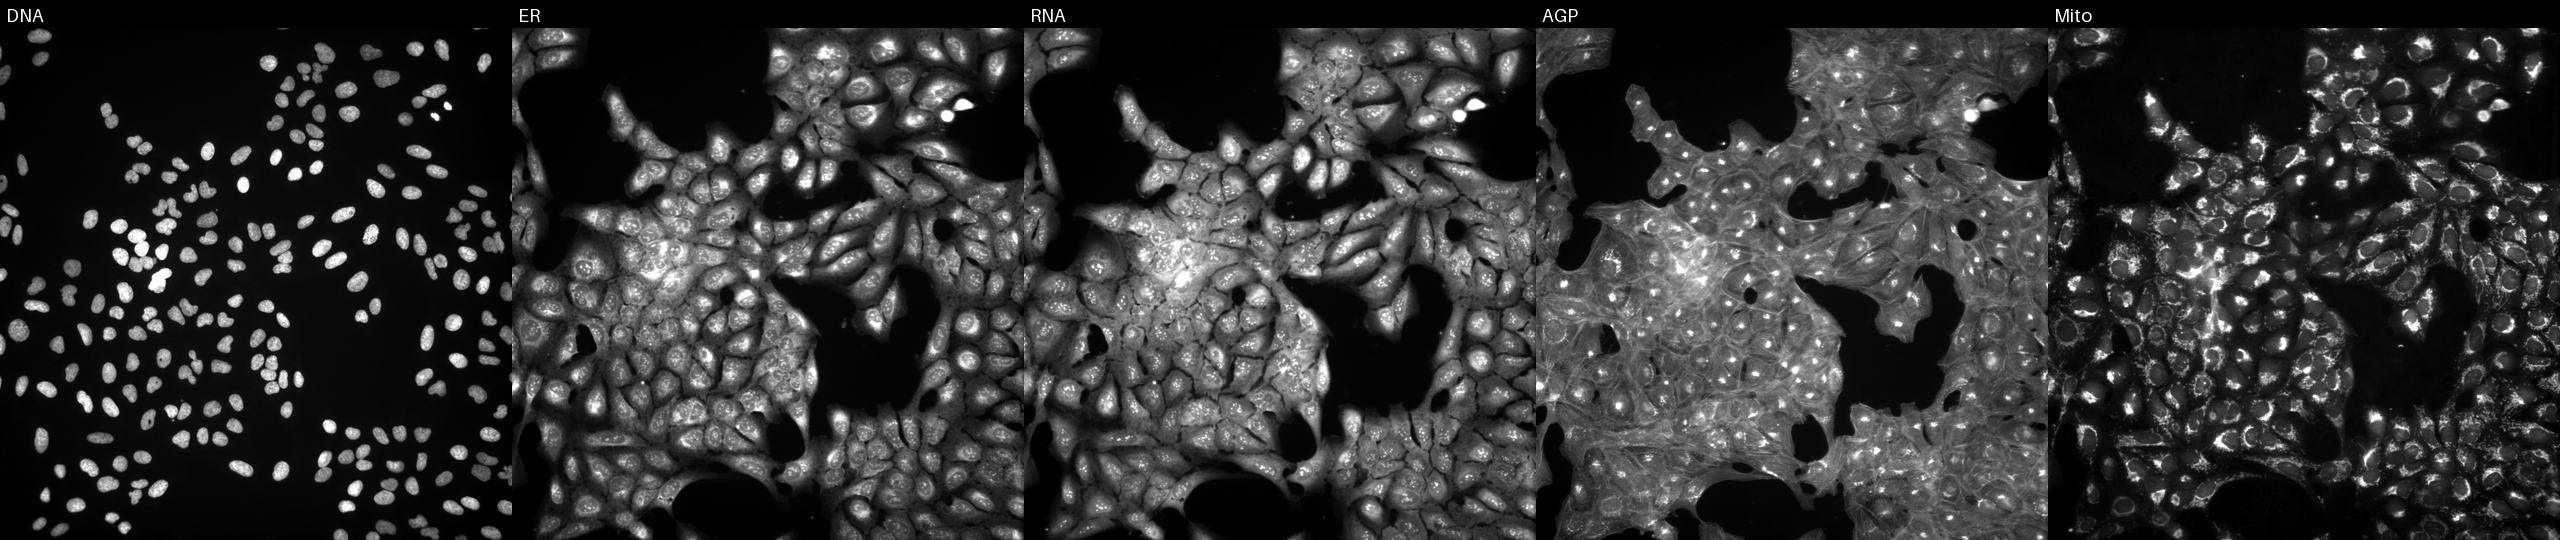
High-content fluorescence microscopy (Cell Painting). Cell line: U2OS. Perturbation: treated with a small-molecule compound (InChIKey KAQKFAOMNZTLHT-UHFFFAOYSA-N). Channels (left→right): Hoechst 33342, concanavalin A, SYTO 14, phalloidin and WGA, MitoTracker. Source 3, plate JCPQC052, well L21.